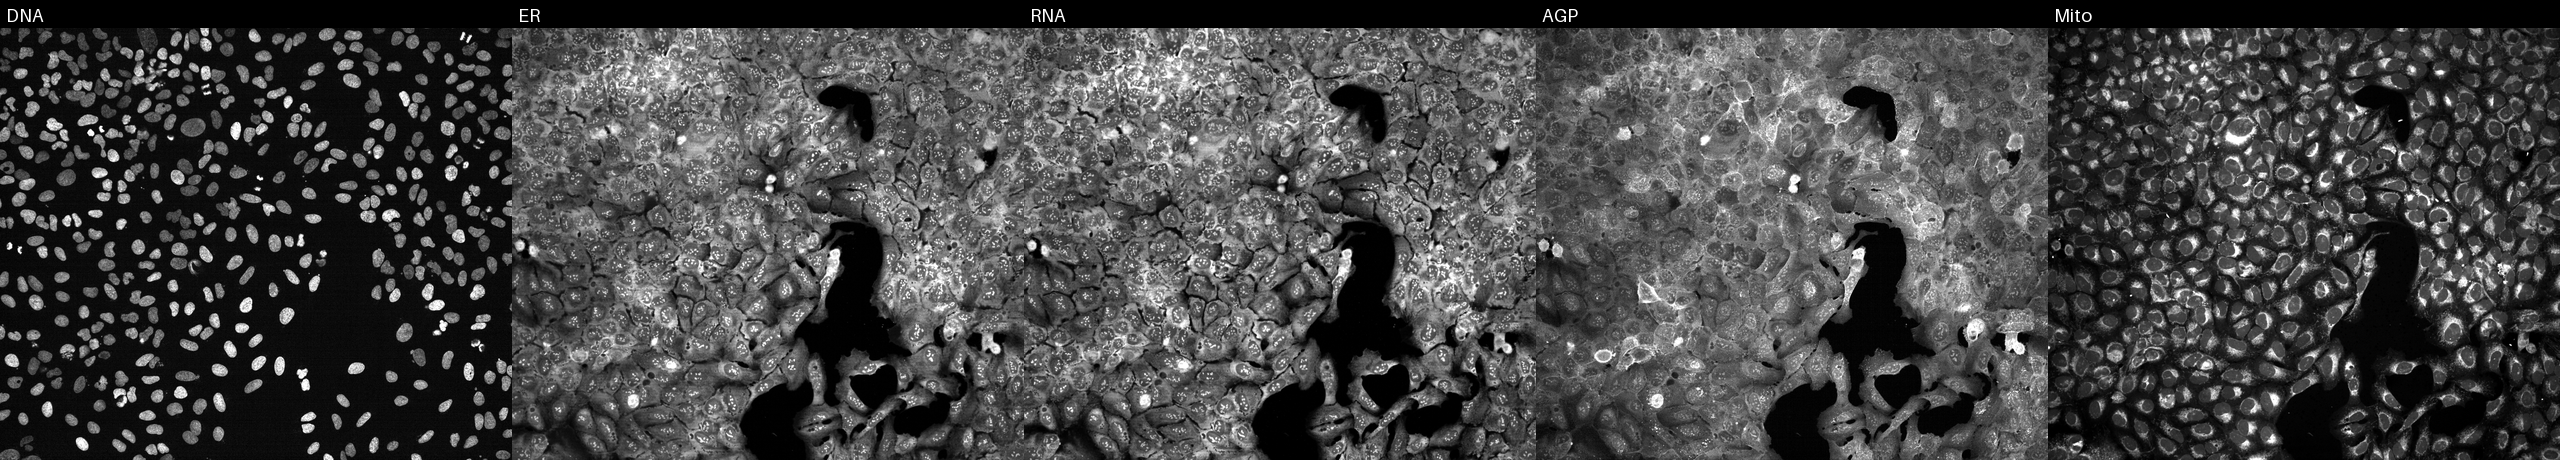
High-content fluorescence microscopy (Cell Painting). Cell line: U2OS. Perturbation: with SLC16A11 knocked out by CRISPR (JUMP id JCP2022_806386). The five panels, left to right, show Hoechst 33342, concanavalin A, SYTO 14, phalloidin and WGA, MitoTracker. Source 13, plate CP-CC9-R4-04, well E19.